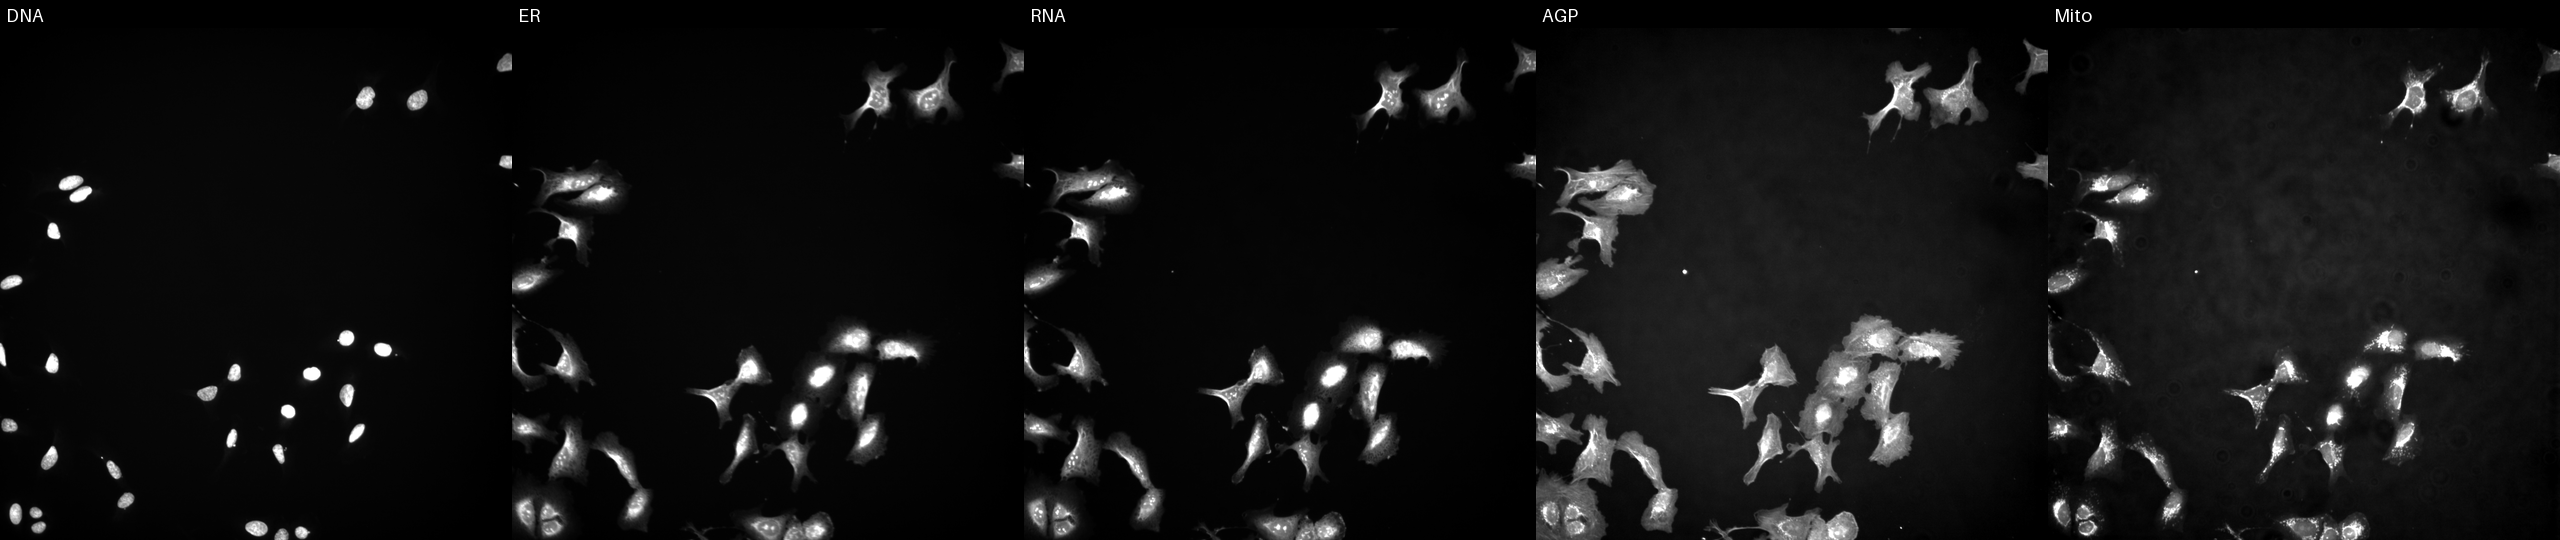
U2OS cells, Cell Painting assay, with AK4 overexpressed (ORF). The five panels, left to right, show Hoechst 33342, concanavalin A, SYTO 14, phalloidin and WGA, MitoTracker. Each panel is percentile-stretched 16-bit fluorescence.